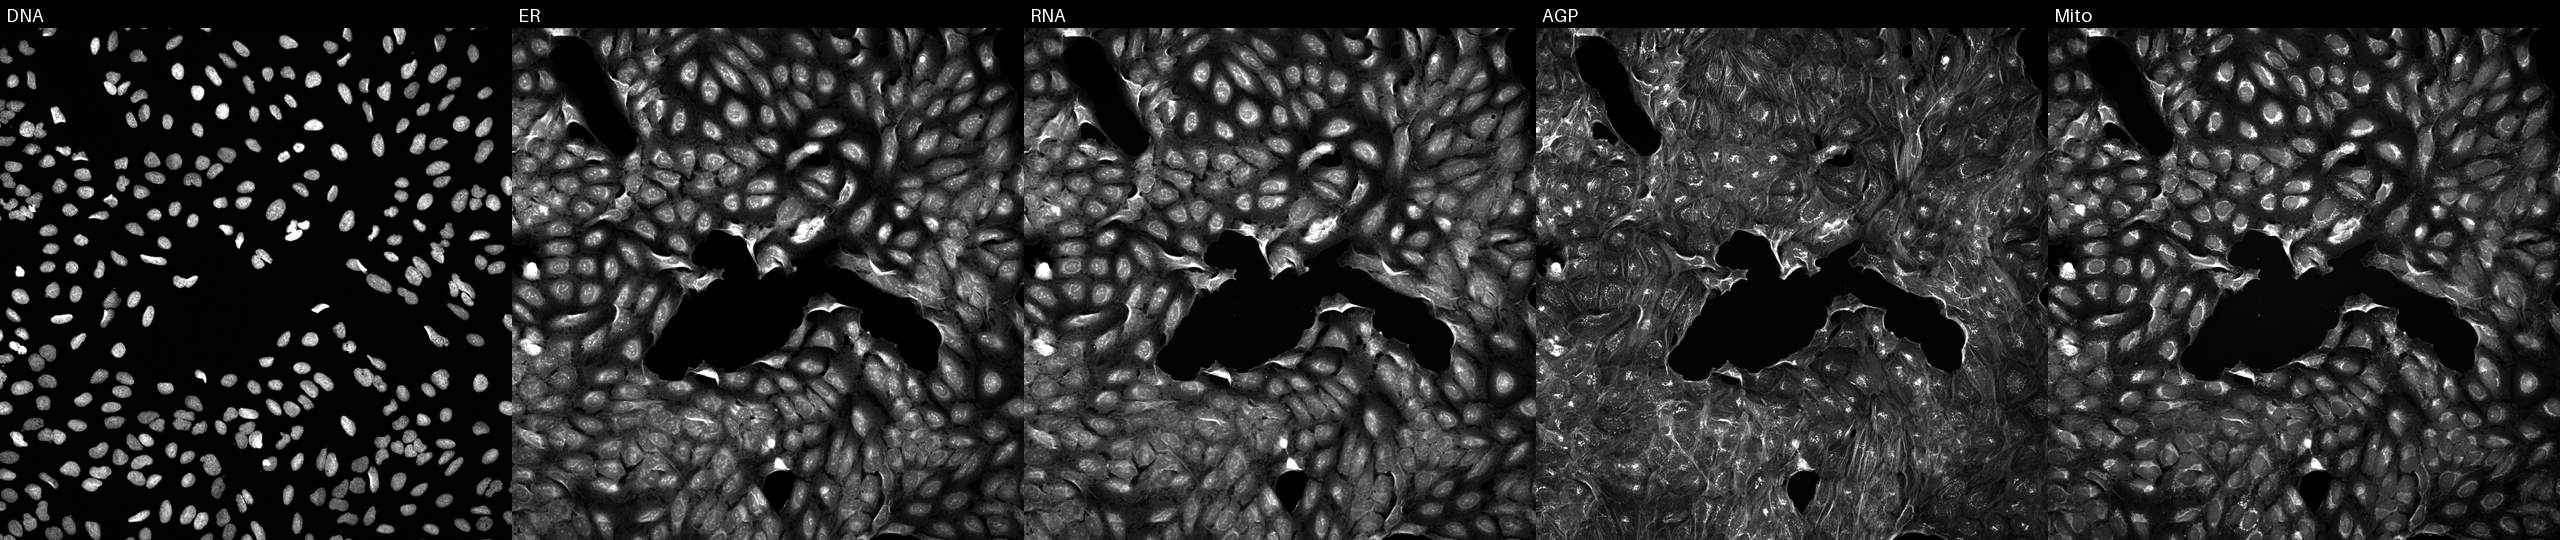
JUMP Cell Painting — COMPOUND plate. U2OS cells perturbed with a small-molecule compound (InChIKey NXHQNYVMLJTMKB-UHFFFAOYSA-N) (JUMP id JCP2022_061982). Channels (left→right): Hoechst 33342, concanavalin A, SYTO 14, phalloidin and WGA, MitoTracker. Source 5, plate APTJUM105, well G17.